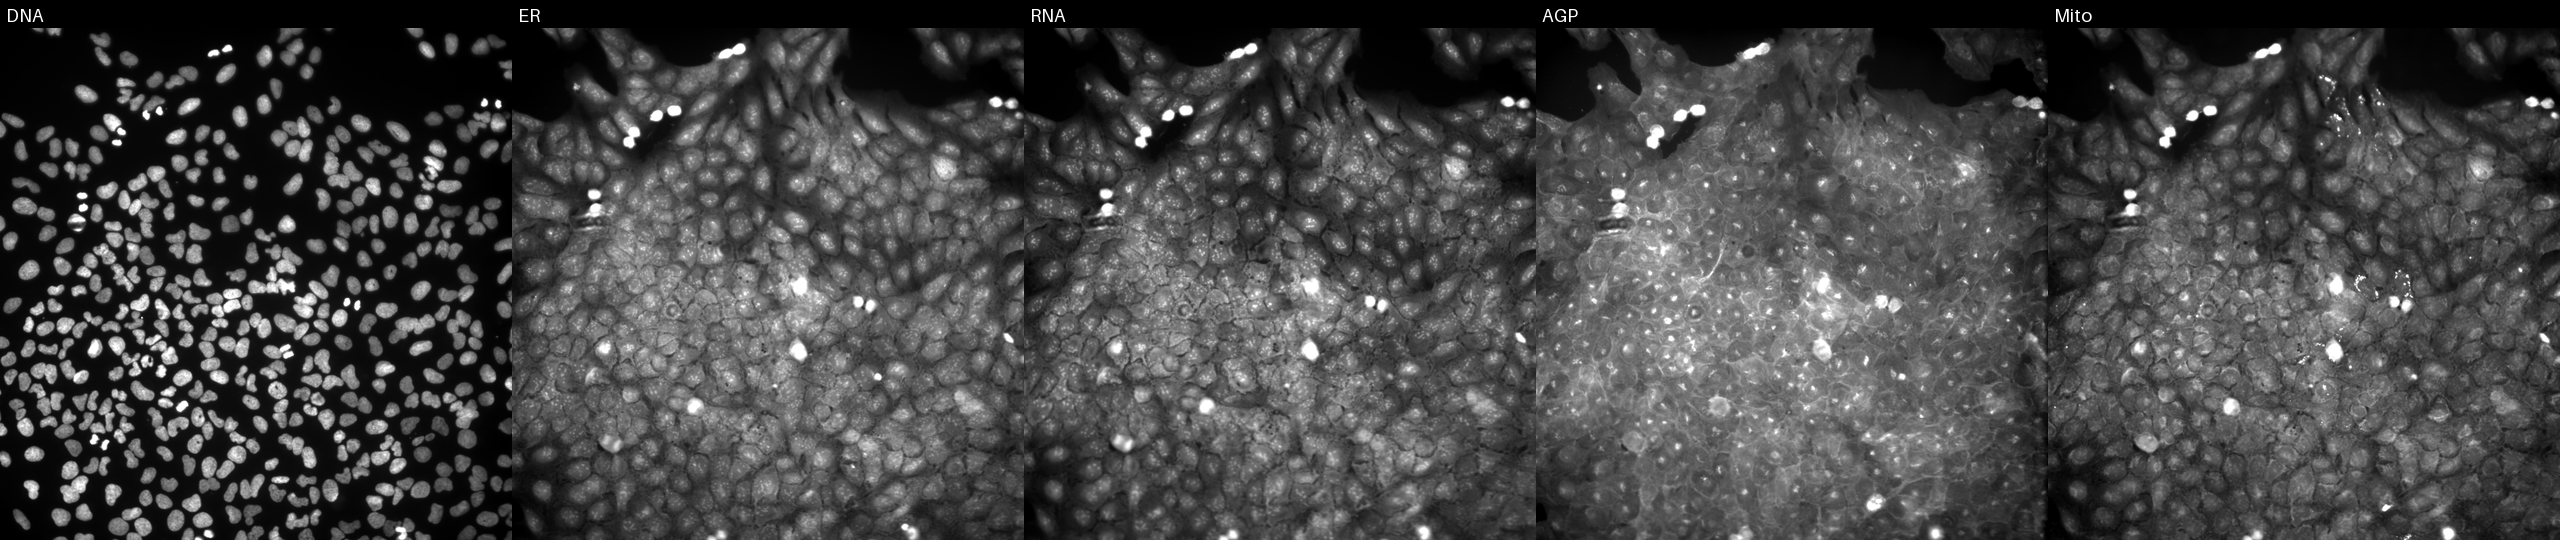
From left to right: Hoechst 33342, concanavalin A, SYTO 14, phalloidin and WGA, MitoTracker. U2OS osteosarcoma cells perturbed with a small-molecule compound (InChIKey YBLMMRLWQGPIAN-UHFFFAOYSA-N) (JUMP id JCP2022_107396). Cell Painting assay, JUMP-CP dataset.